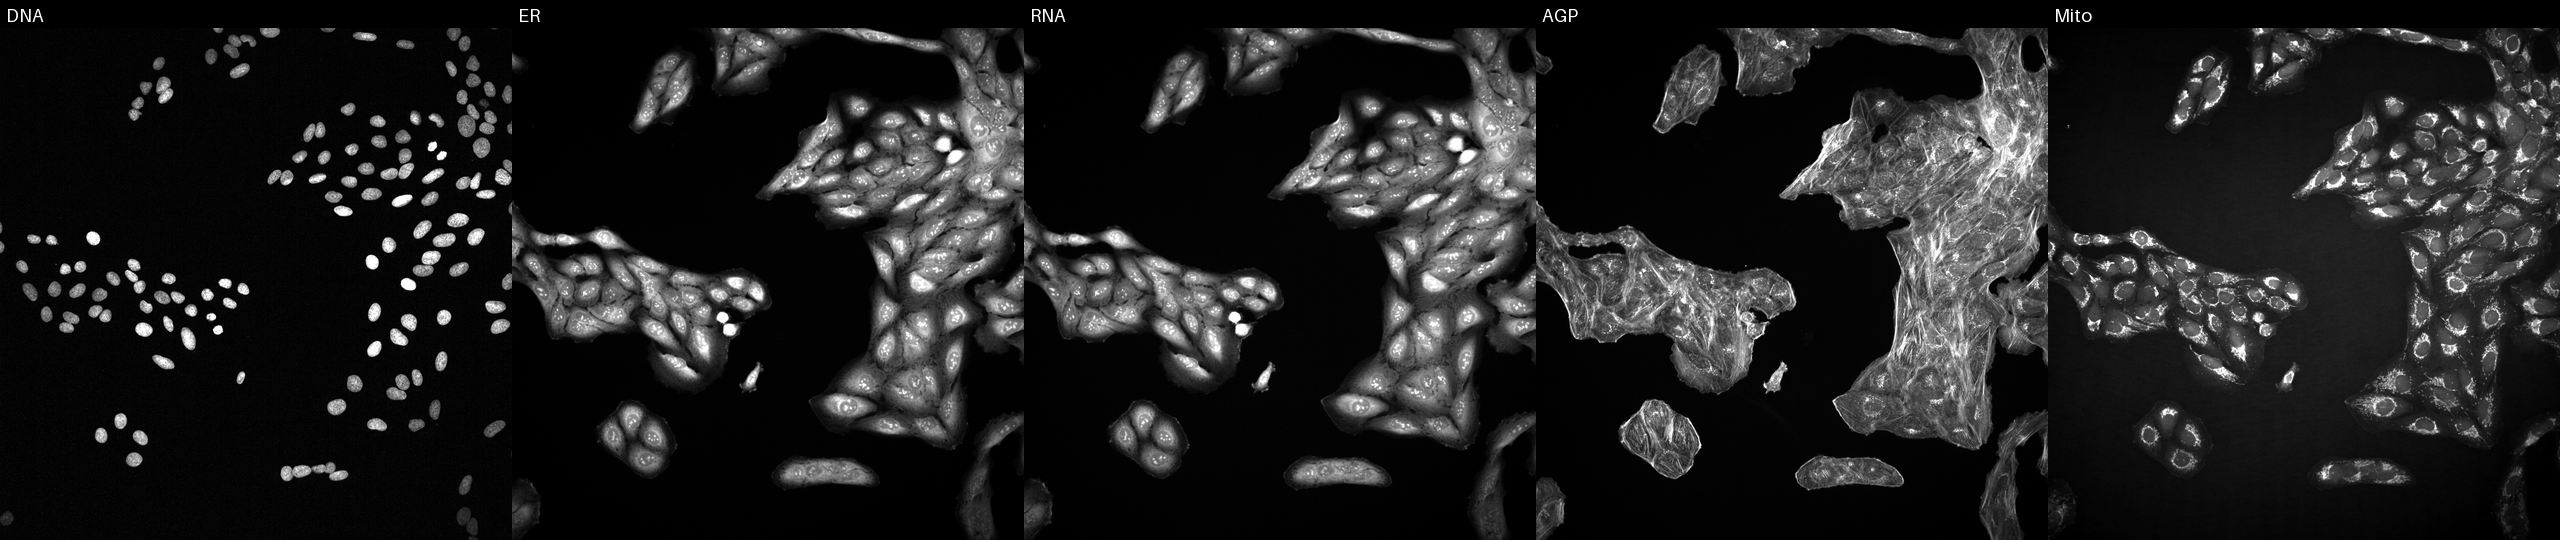
This image strip shows the five Cell Painting channels for a single field of U2OS cells perturbed with a small-molecule compound (InChIKey XHYIPKVYFFKCQO-UHFFFAOYSA-N) [SMILES: Cc1nn(-c2cc(N3CCN(C(=O)c4cccc(Cl)c4)CC3)ccc2[N+](=O)[O-])c(=O)c2ccccc12]. Panels show, left to right, Hoechst 33342, concanavalin A, SYTO 14, phalloidin and WGA, MitoTracker.